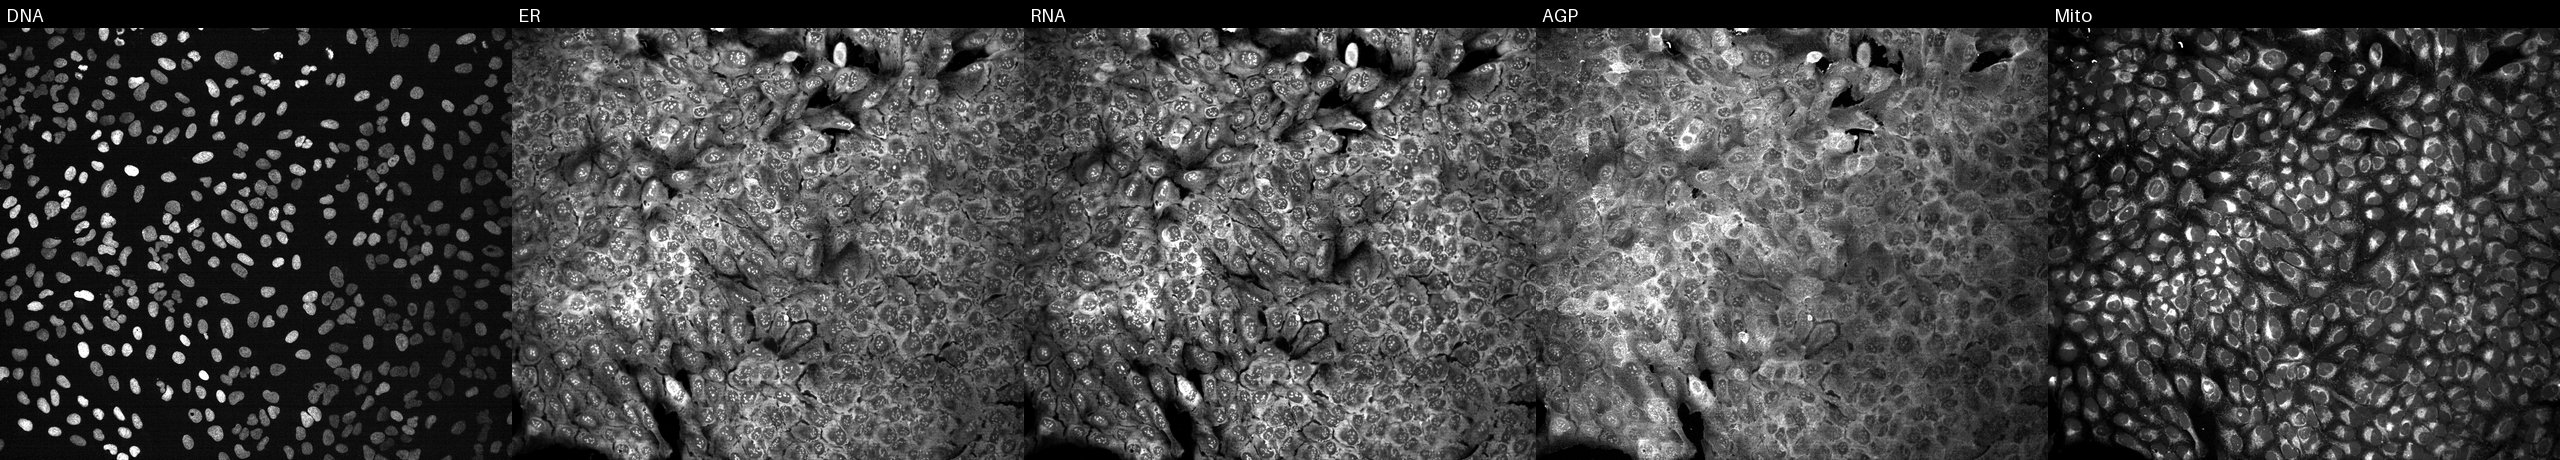
Five-channel Cell Painting image of U2OS cells following CRISPR knockout of NAE1 (JUMP id JCP2022_804422). The five panels, left to right, show DNA (nuclei); ER (endoplasmic reticulum); RNA (nucleoli and cytoplasmic RNA); AGP (actin cytoskeleton, Golgi, and plasma membrane); Mito (mitochondria).